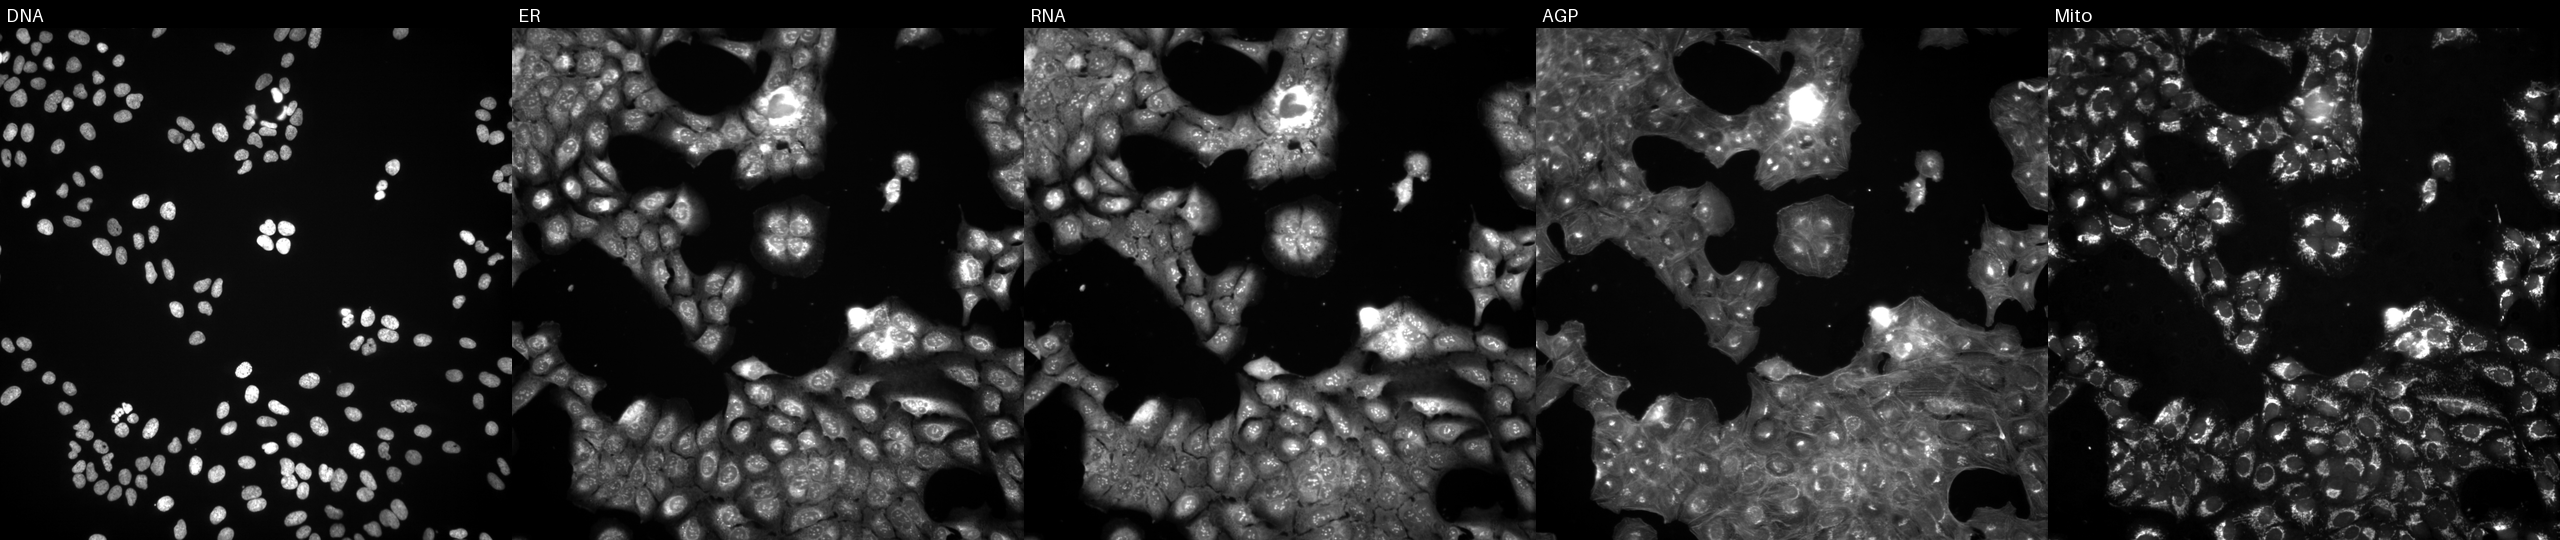
High-content fluorescence microscopy (Cell Painting). Cell line: U2OS. Perturbation: perturbed with a small-molecule compound (InChIKey PHAGSWMECRLJMQ-UHFFFAOYSA-N). Panels show, left to right, DNA, ER, RNA, AGP, and Mito. Source 3, plate BR5867a3, well M12.